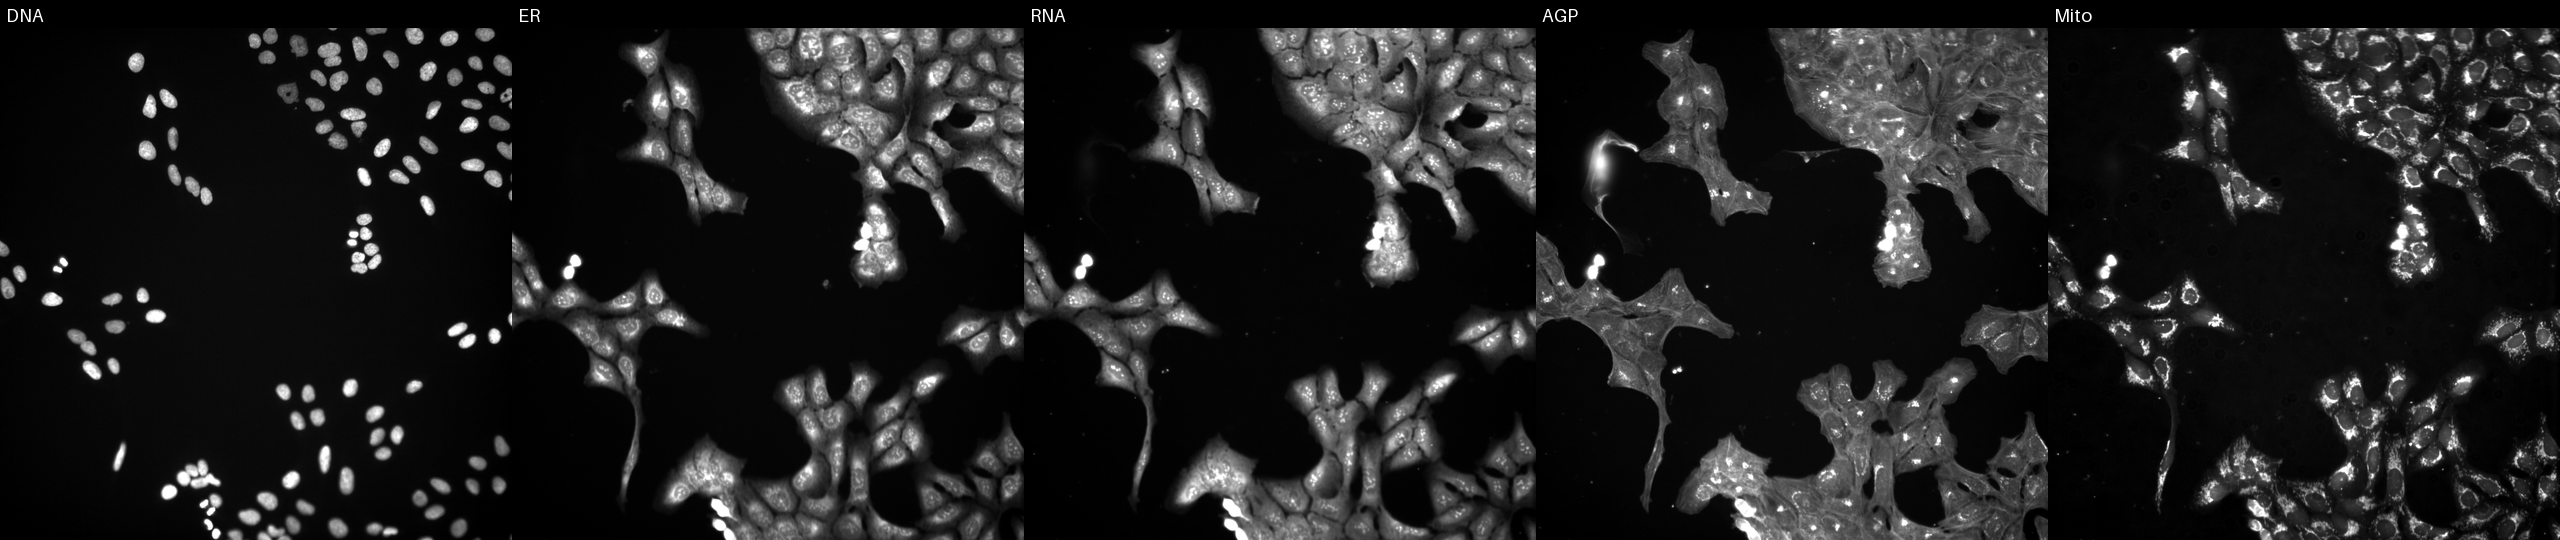
U2OS cells, Cell Painting assay, perturbed with a small-molecule compound (InChIKey OBOKEZNQWIDJMJ-UHFFFAOYSA-N) (JUMP id JCP2022_062748). Panels show, left to right, Hoechst 33342, concanavalin A, SYTO 14, phalloidin and WGA, MitoTracker. Each panel is percentile-stretched 16-bit fluorescence.